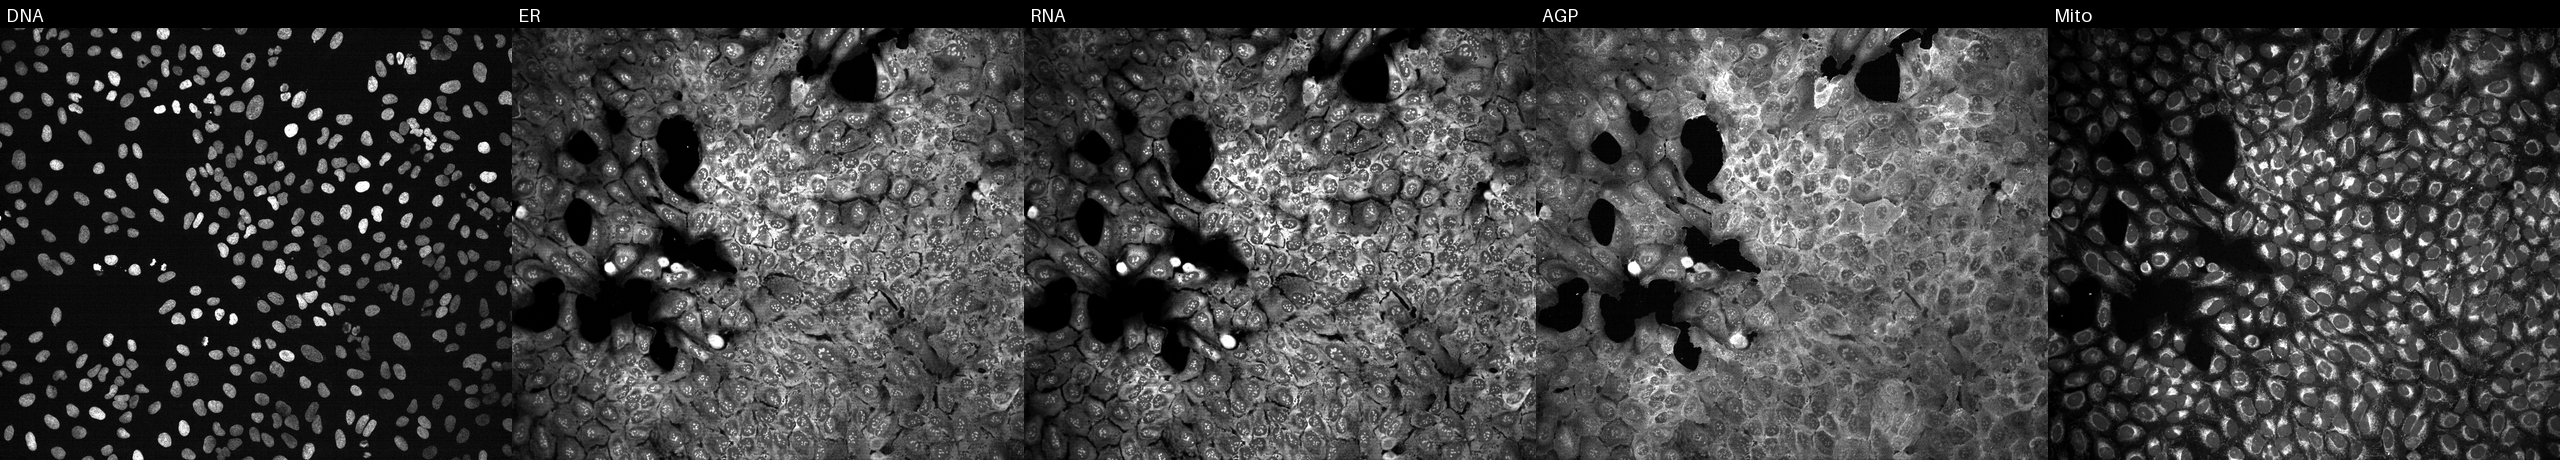
JUMP Cell Painting — CRISPR plate. U2OS cells with a non-targeting CRISPR guide (negative control) (JUMP id JCP2022_800002). Panels show, left to right, DNA (nuclei); ER (endoplasmic reticulum); RNA (nucleoli and cytoplasmic RNA); AGP (actin cytoskeleton, Golgi, and plasma membrane); Mito (mitochondria).